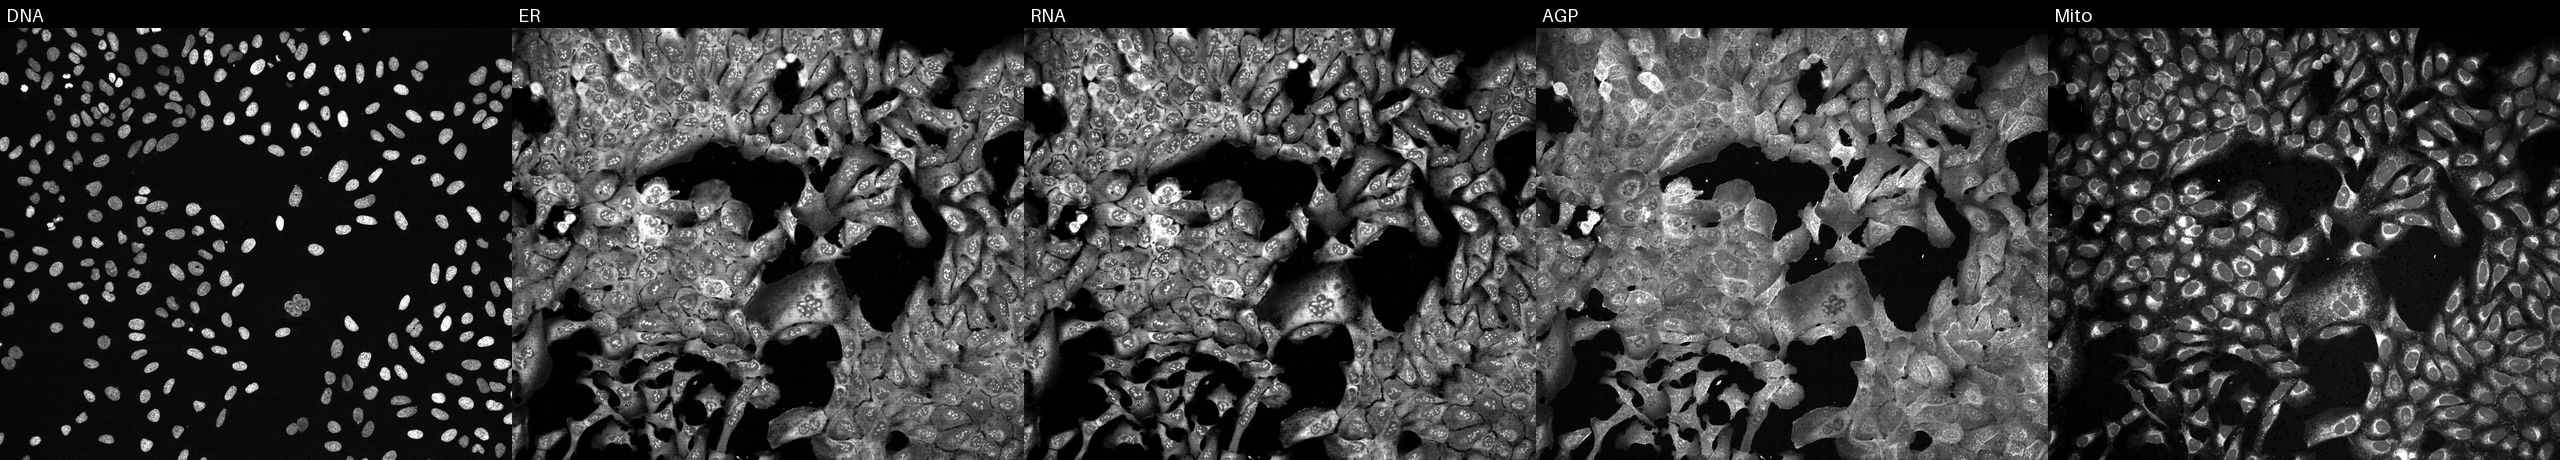
High-content fluorescence microscopy (Cell Painting). Cell line: U2OS. Perturbation: with PCYT2 knocked out by CRISPR. The five panels, left to right, show DNA (nuclei); ER (endoplasmic reticulum); RNA (nucleoli and cytoplasmic RNA); AGP (actin cytoskeleton, Golgi, and plasma membrane); Mito (mitochondria). Source 13, plate CP-CC9-R2-02, well K07.